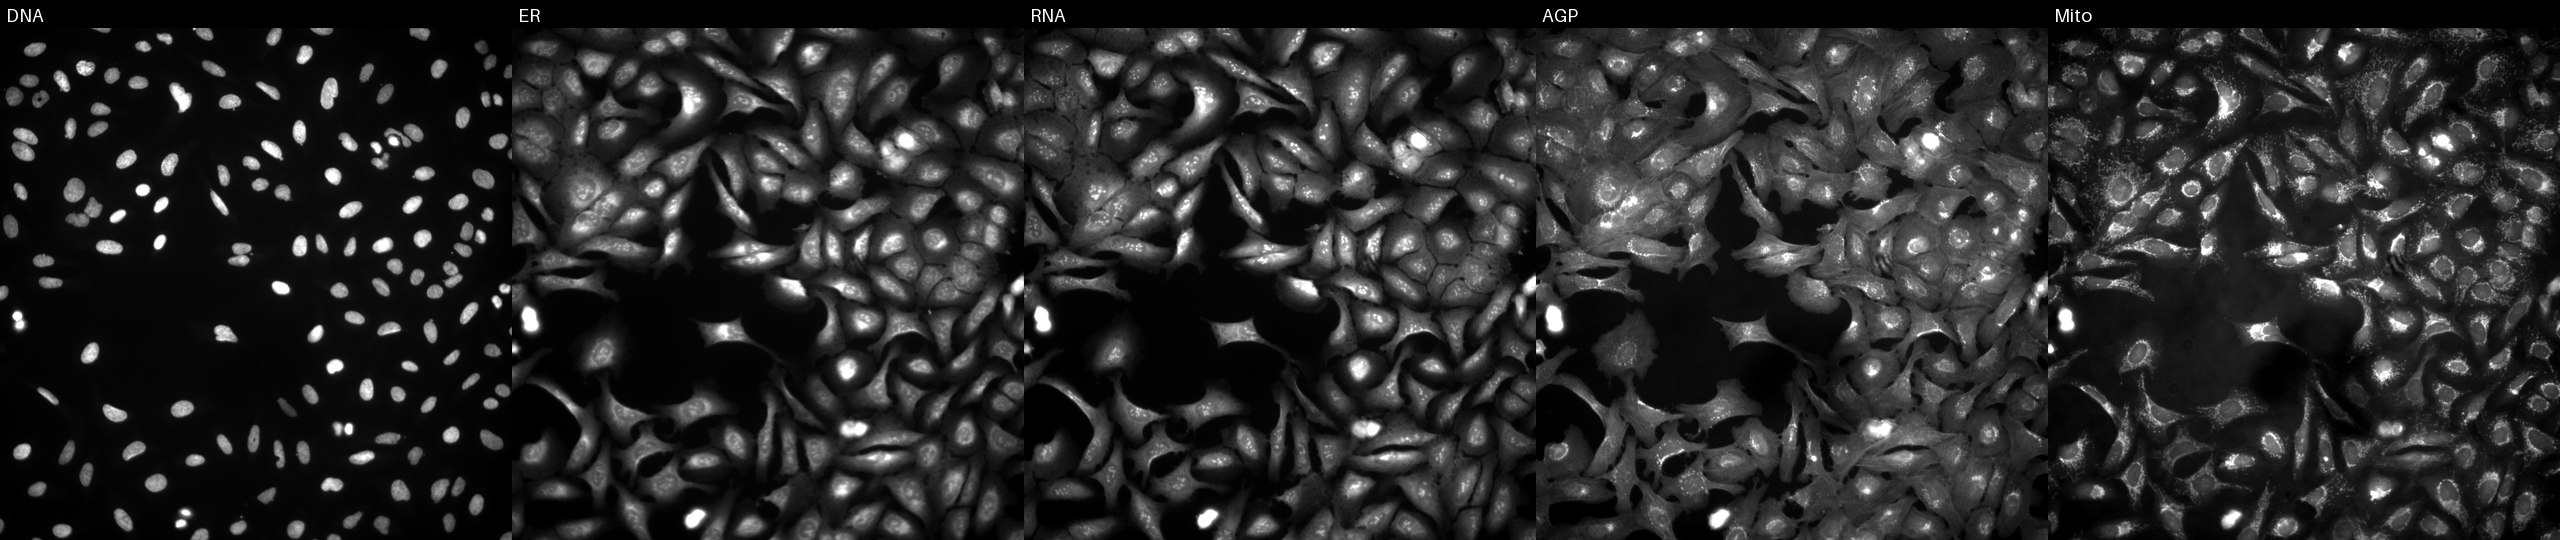
JUMP Cell Painting — ORF plate. U2OS cells overexpressing CBY1 via ORF transduction (JUMP id JCP2022_902675). From left to right: DNA (nuclei); ER (endoplasmic reticulum); RNA (nucleoli and cytoplasmic RNA); AGP (actin cytoskeleton, Golgi, and plasma membrane); Mito (mitochondria).